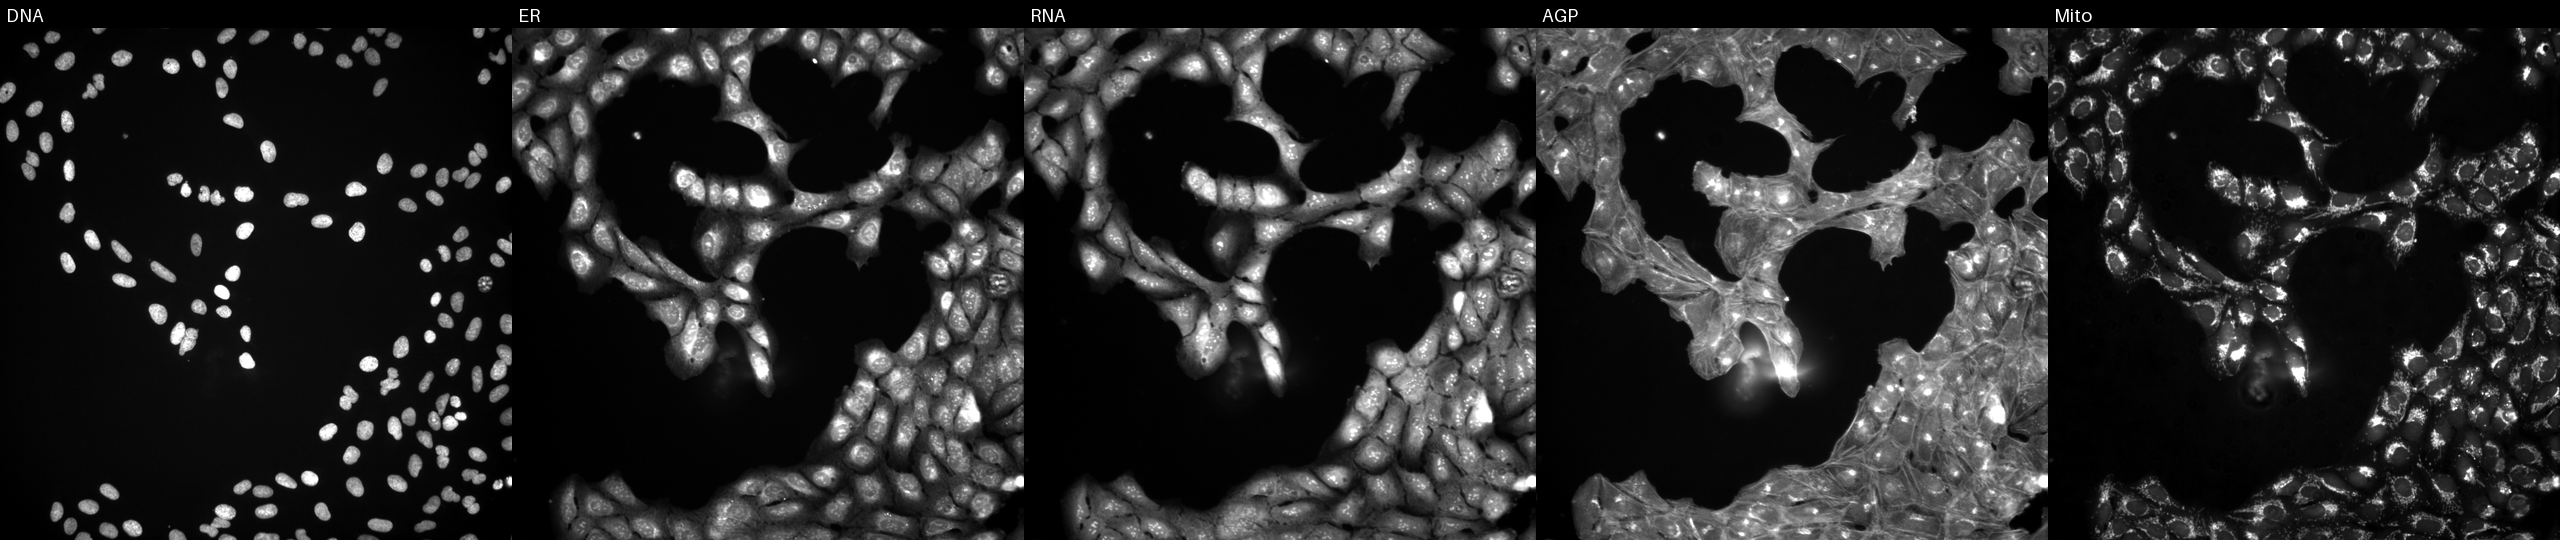
Channels (left→right): DNA (nuclei); ER (endoplasmic reticulum); RNA (nucleoli and cytoplasmic RNA); AGP (actin cytoskeleton, Golgi, and plasma membrane); Mito (mitochondria). U2OS osteosarcoma cells treated with a small-molecule compound (InChIKey ZNNLBTZKUZBEKO-UHFFFAOYSA-N). Cell Painting assay, JUMP-CP dataset. Source 3, plate JCPQC051, well O15.